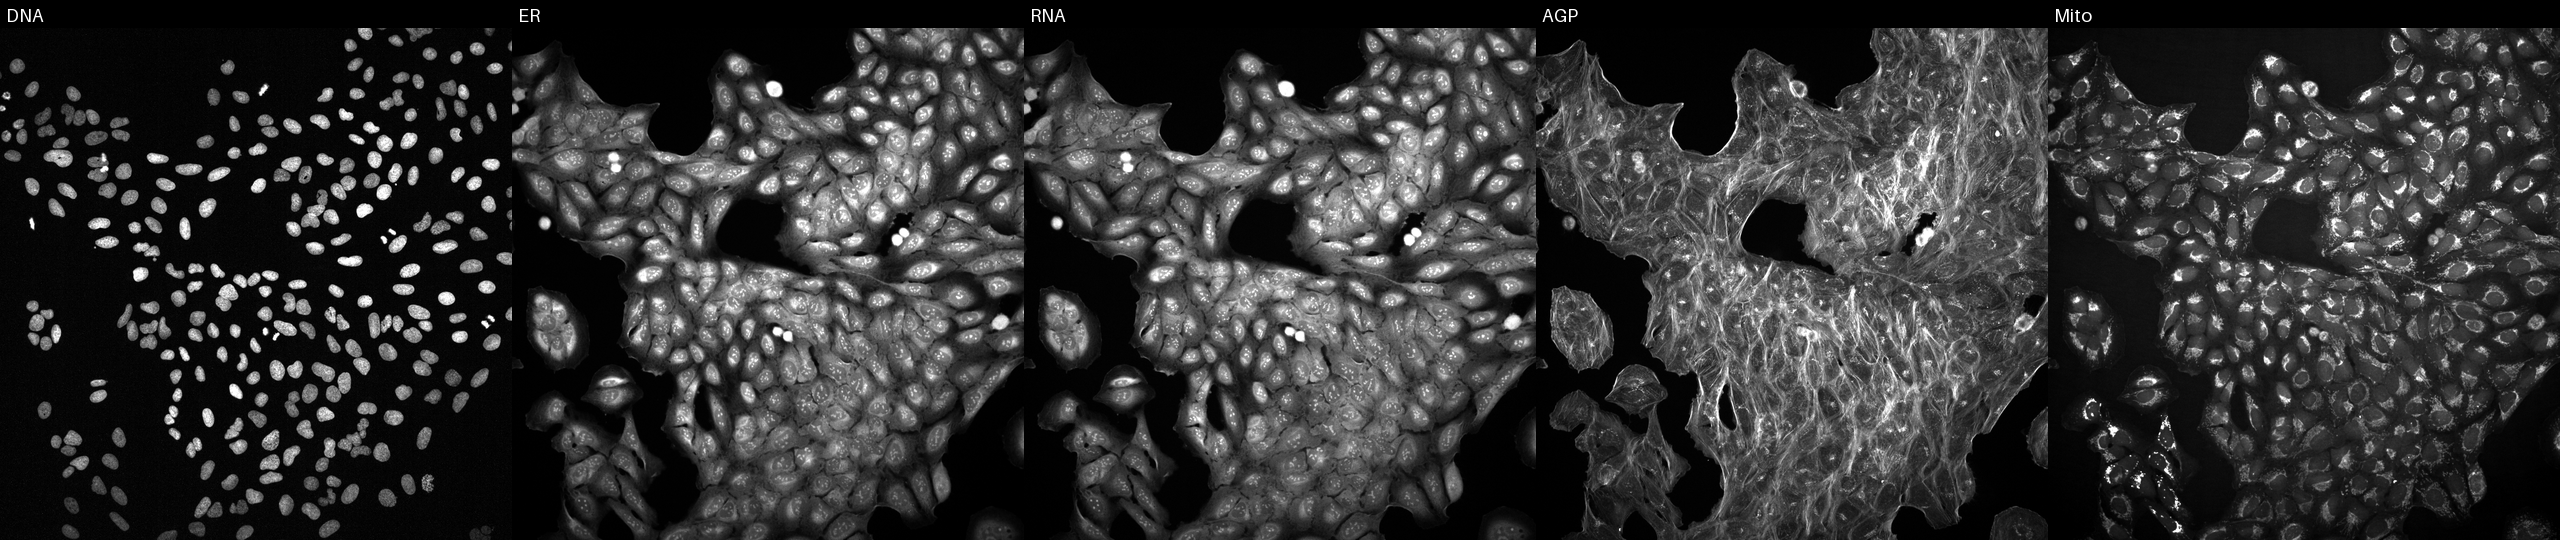
U2OS cells, Cell Painting assay, treated with DMSO vehicle only (negative control). The five panels, left to right, show DNA, ER, RNA, AGP, and Mito. Each panel is percentile-stretched 16-bit fluorescence. Source 2, plate 1053600674, well L10.